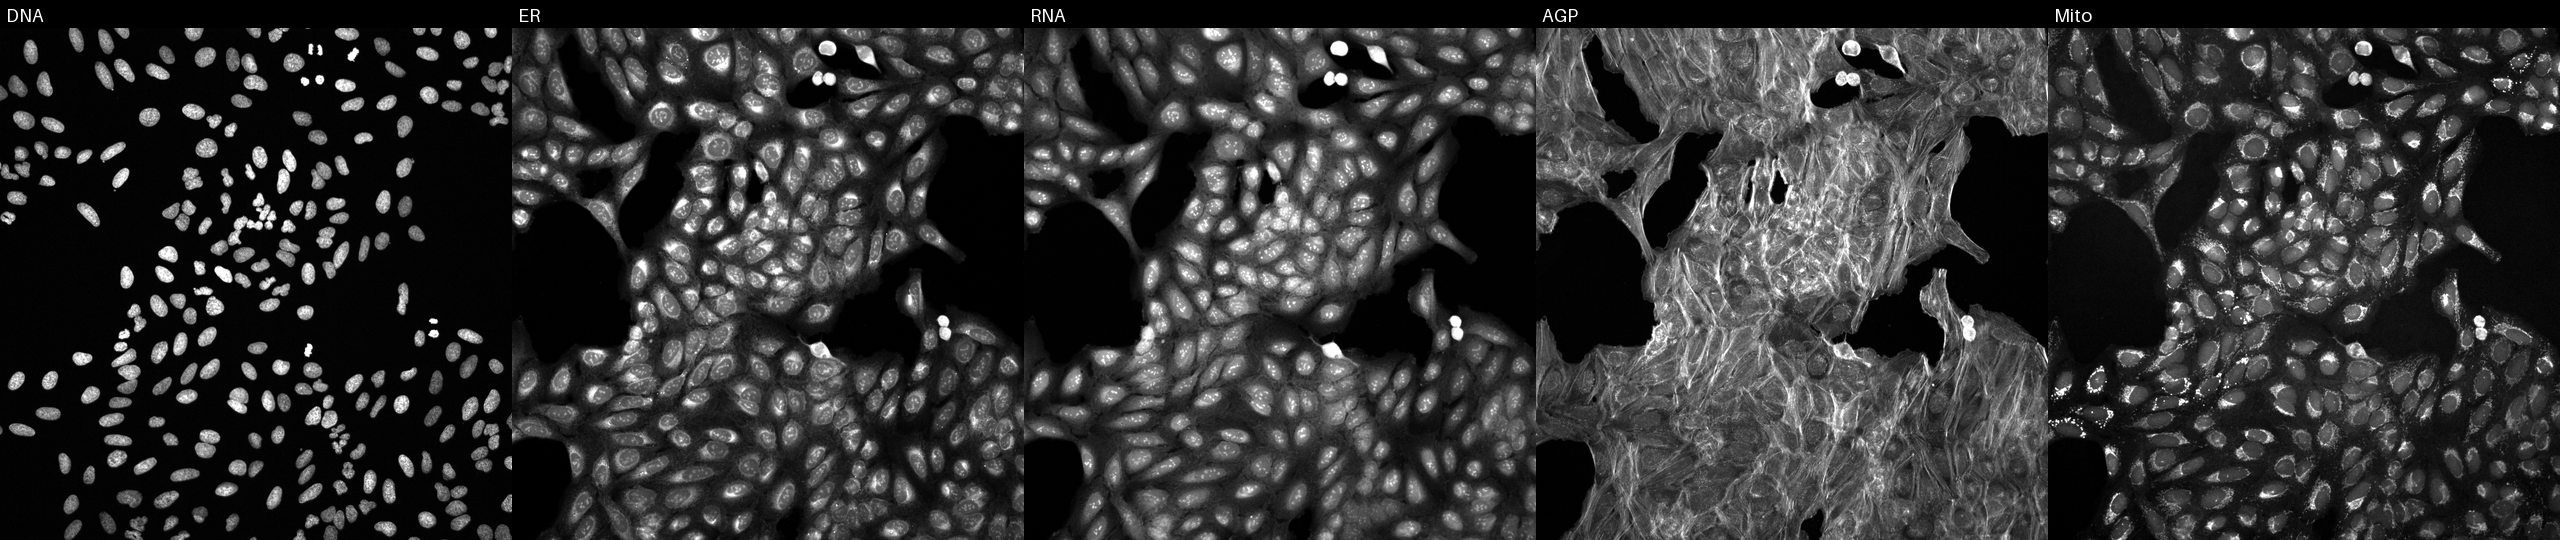
U2OS cells, Cell Painting assay, treated with a small-molecule compound (InChIKey NYNZQNWKBKUAII-UHFFFAOYSA-N) [SMILES: O=C(Nc1cnn2ccc(N3CCCC3c3cc(F)ccc3F)nc12)N1CCC(O)C1]. From left to right: DNA (nuclei); ER (endoplasmic reticulum); RNA (nucleoli and cytoplasmic RNA); AGP (actin cytoskeleton, Golgi, and plasma membrane); Mito (mitochondria). Each panel is percentile-stretched 16-bit fluorescence.